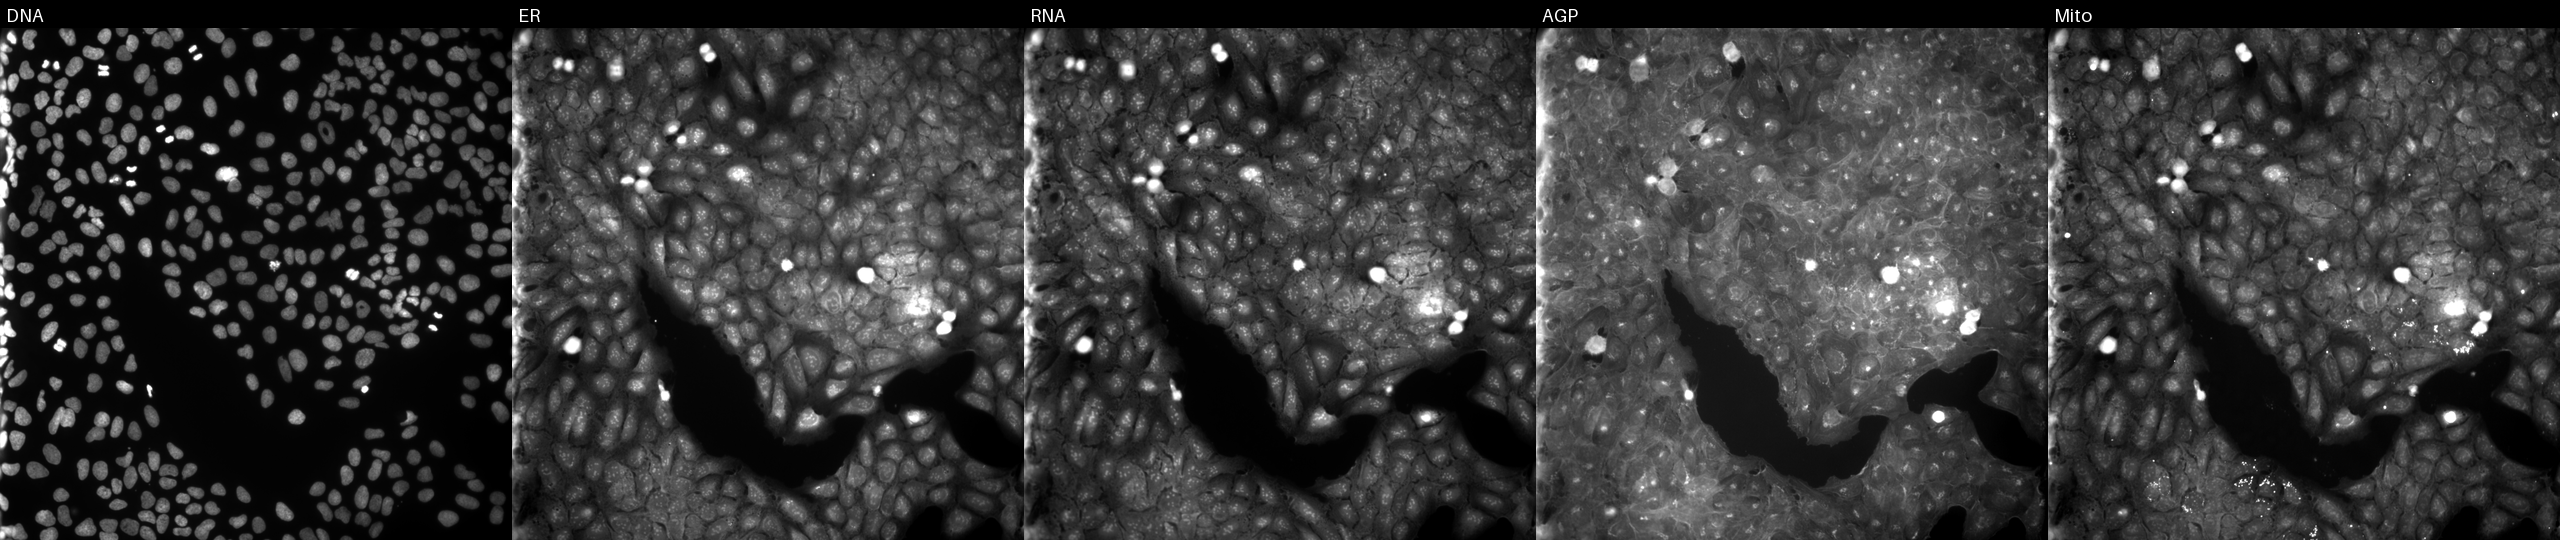
This image strip shows the five Cell Painting channels for a single field of U2OS cells exposed to a small-molecule compound (InChIKey NWWWWMZCQZQQIK-UHFFFAOYSA-N) [SMILES: C=CCN1C(=O)C(O)(CC(=O)c2ccc(OC)c([N+](=O)[O-])c2)c2ccccc21] (JUMP id JCP2022_061886). From left to right: DNA, ER, RNA, AGP, and Mito. Source 9, plate GR00003382, well M16.